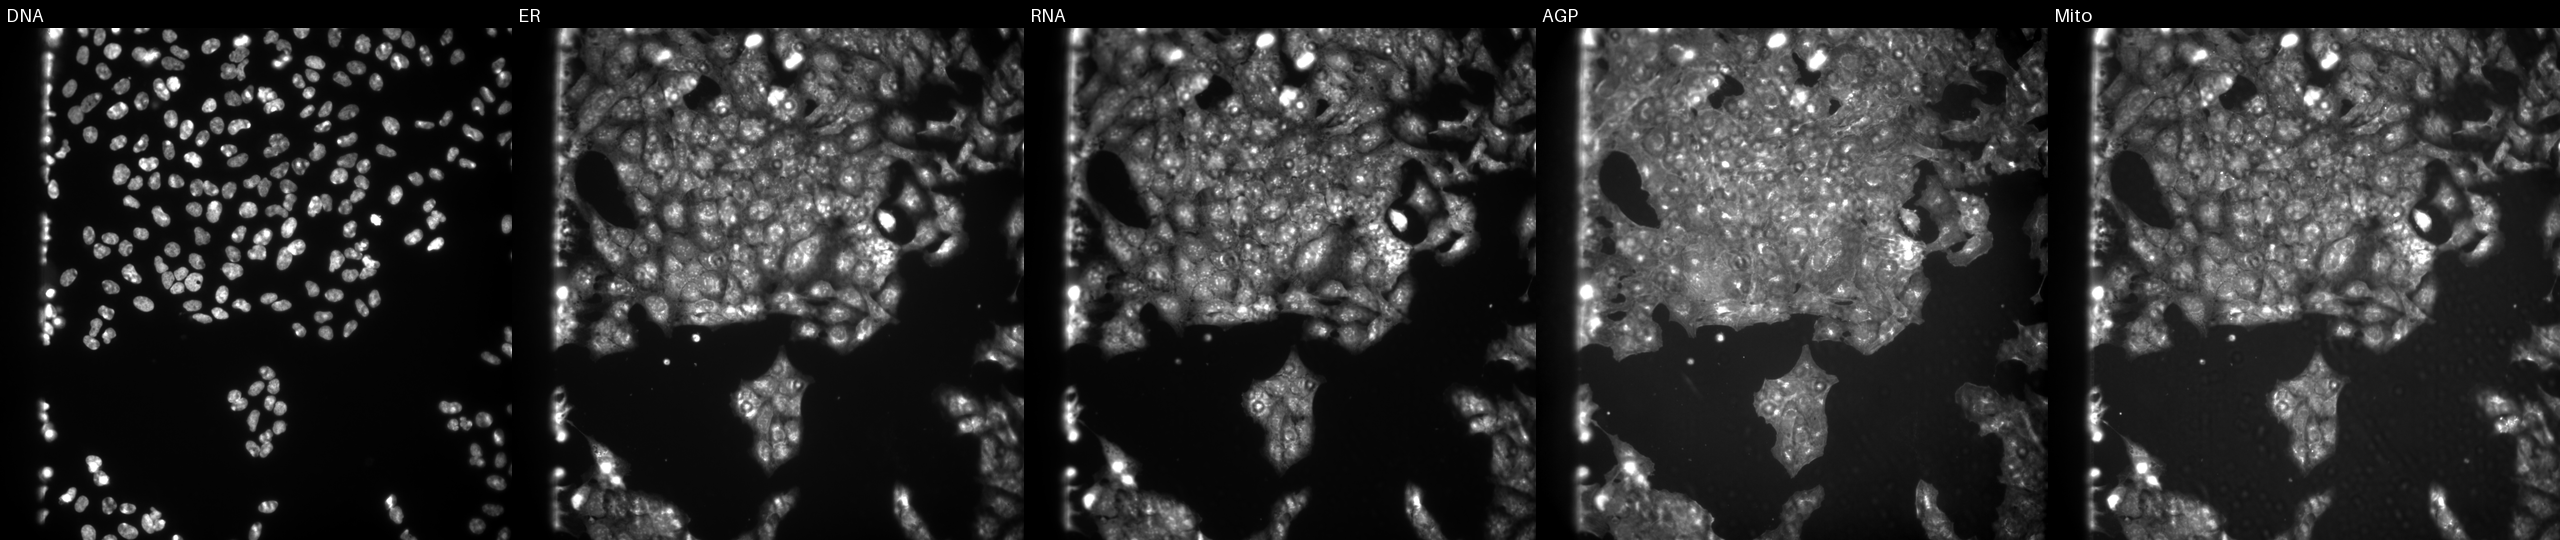
This image strip shows the five Cell Painting channels for a single field of U2OS cells treated with NVS-PAK1-1 (positive-control compound) (JUMP id JCP2022_064022). The five panels, left to right, show DNA (nuclei); ER (endoplasmic reticulum); RNA (nucleoli and cytoplasmic RNA); AGP (actin cytoskeleton, Golgi, and plasma membrane); Mito (mitochondria).